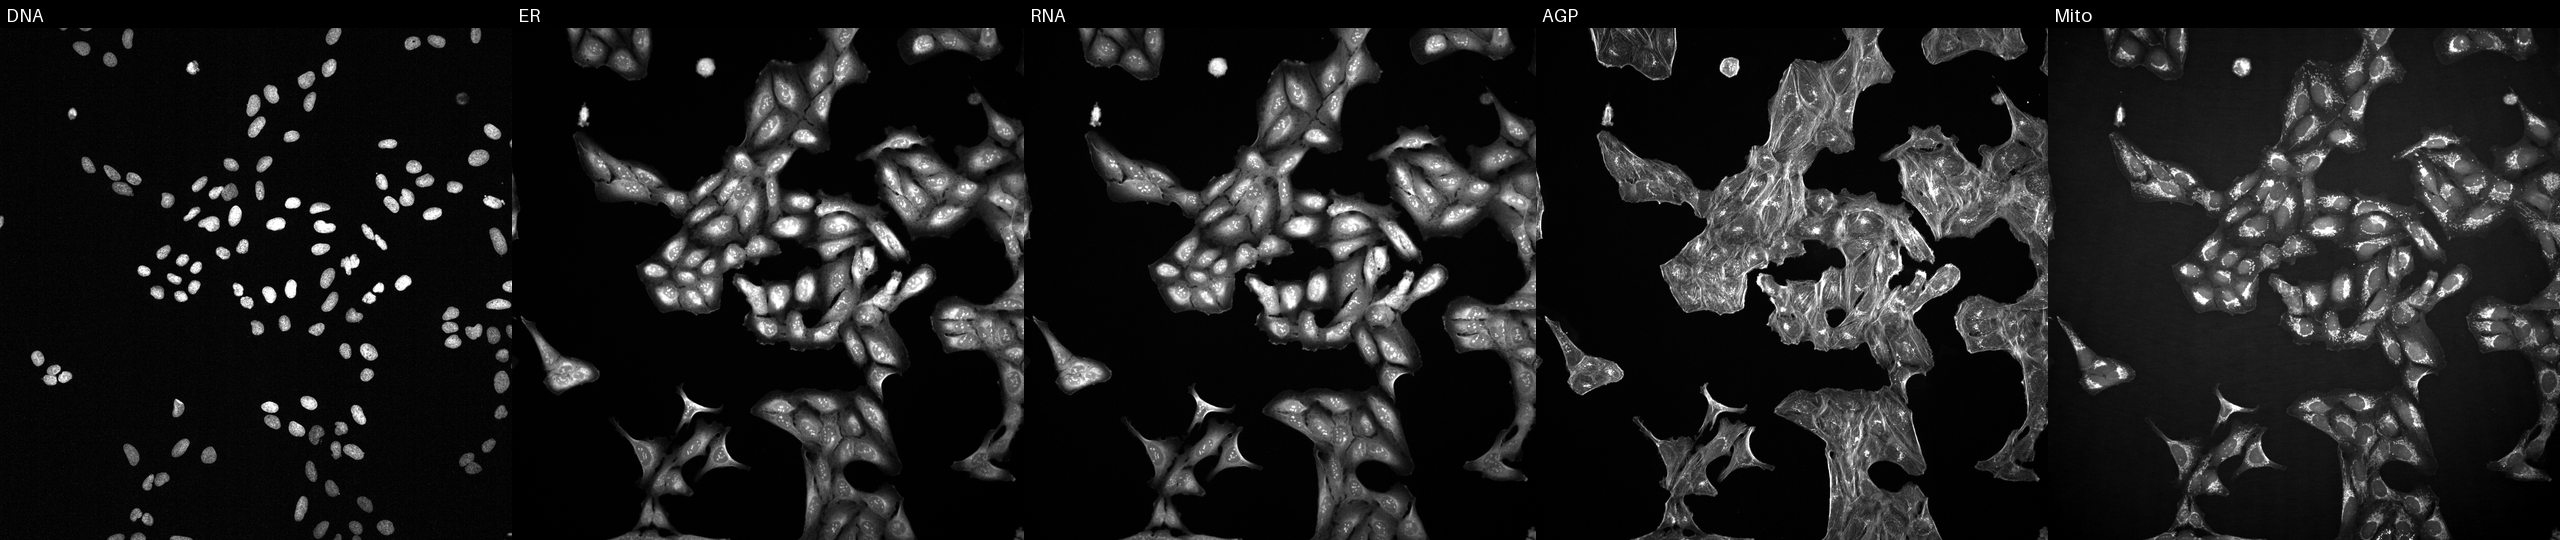
Channels (left→right): DNA, ER, RNA, AGP, and Mito. U2OS osteosarcoma cells exposed to a small-molecule compound (InChIKey DXZRBHUCOHBAHP-UHFFFAOYSA-N) [SMILES: CCOC(=O)c1c(C(C#N)C=N)c2ccc(Cl)c(Cl)c2n1C]. Cell Painting assay, JUMP-CP dataset.